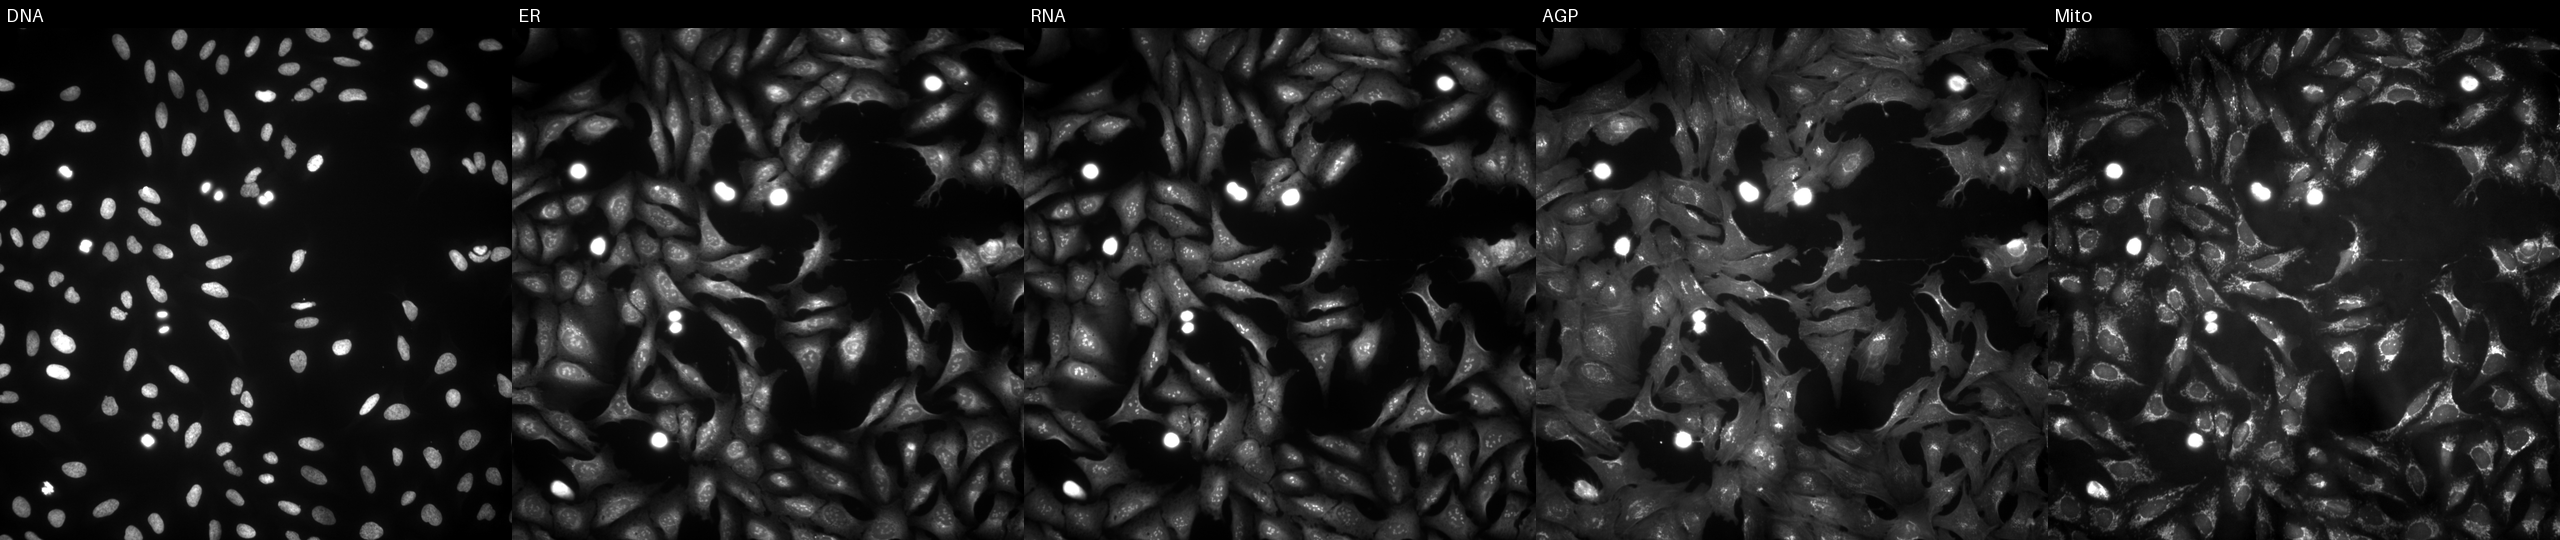
The five panels, left to right, show Hoechst 33342, concanavalin A, SYTO 14, phalloidin and WGA, MitoTracker. U2OS osteosarcoma cells overexpressing SESTD1 via ORF transduction. Cell Painting assay, JUMP-CP dataset.